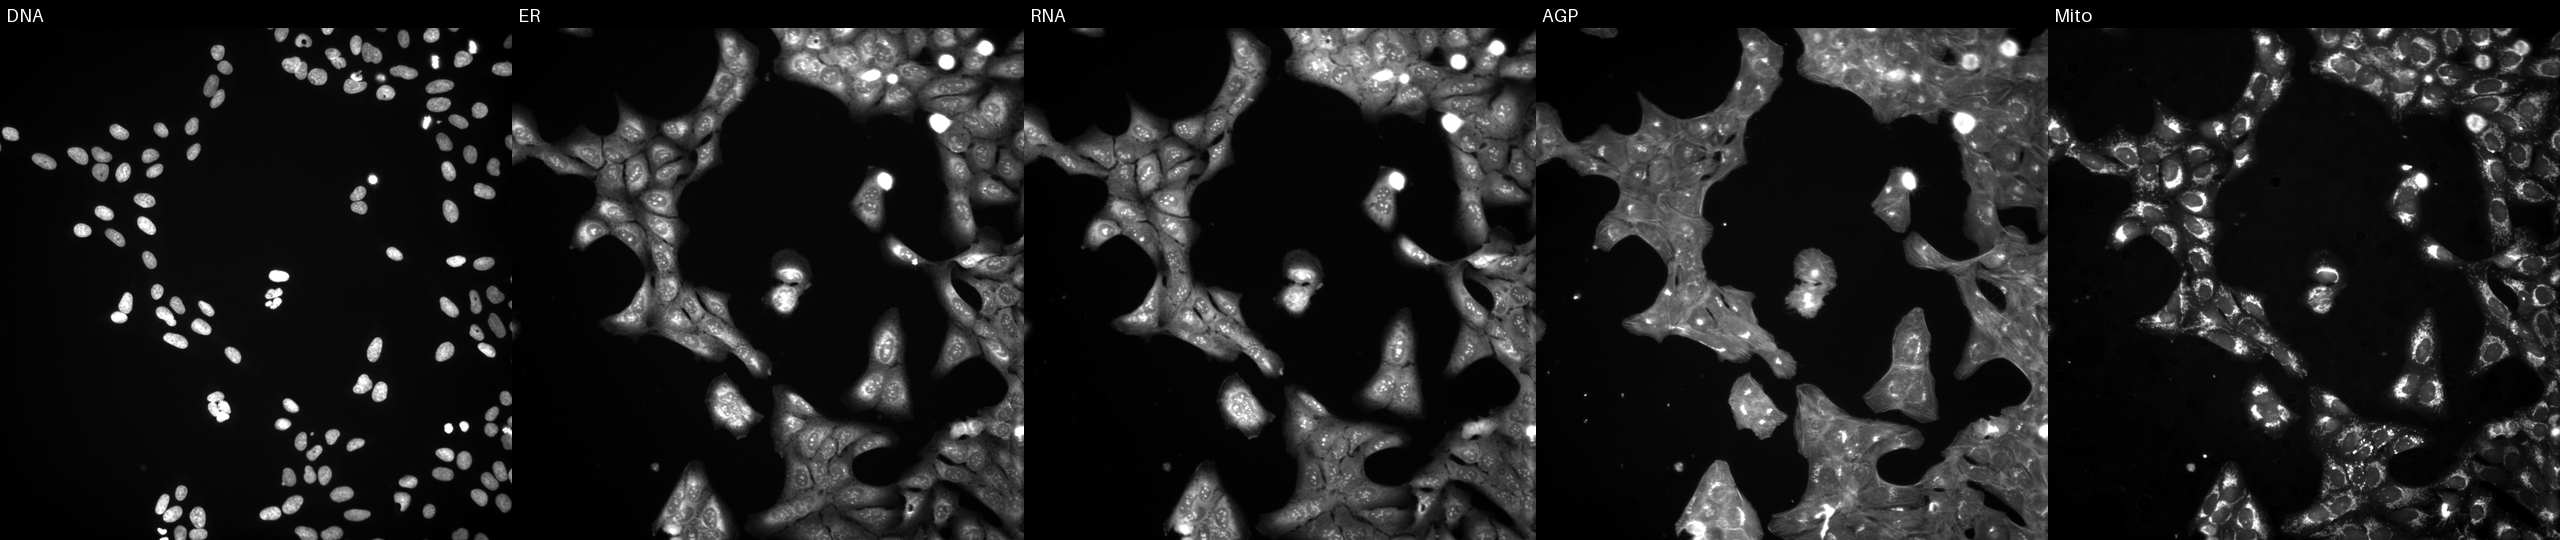
Channels (left→right): DNA (nuclei); ER (endoplasmic reticulum); RNA (nucleoli and cytoplasmic RNA); AGP (actin cytoskeleton, Golgi, and plasma membrane); Mito (mitochondria). U2OS osteosarcoma cells perturbed with a small-molecule compound (JUMP id JCP2022_102083). Cell Painting assay, JUMP-CP dataset. Source 3, plate JCPQC052, well D20.